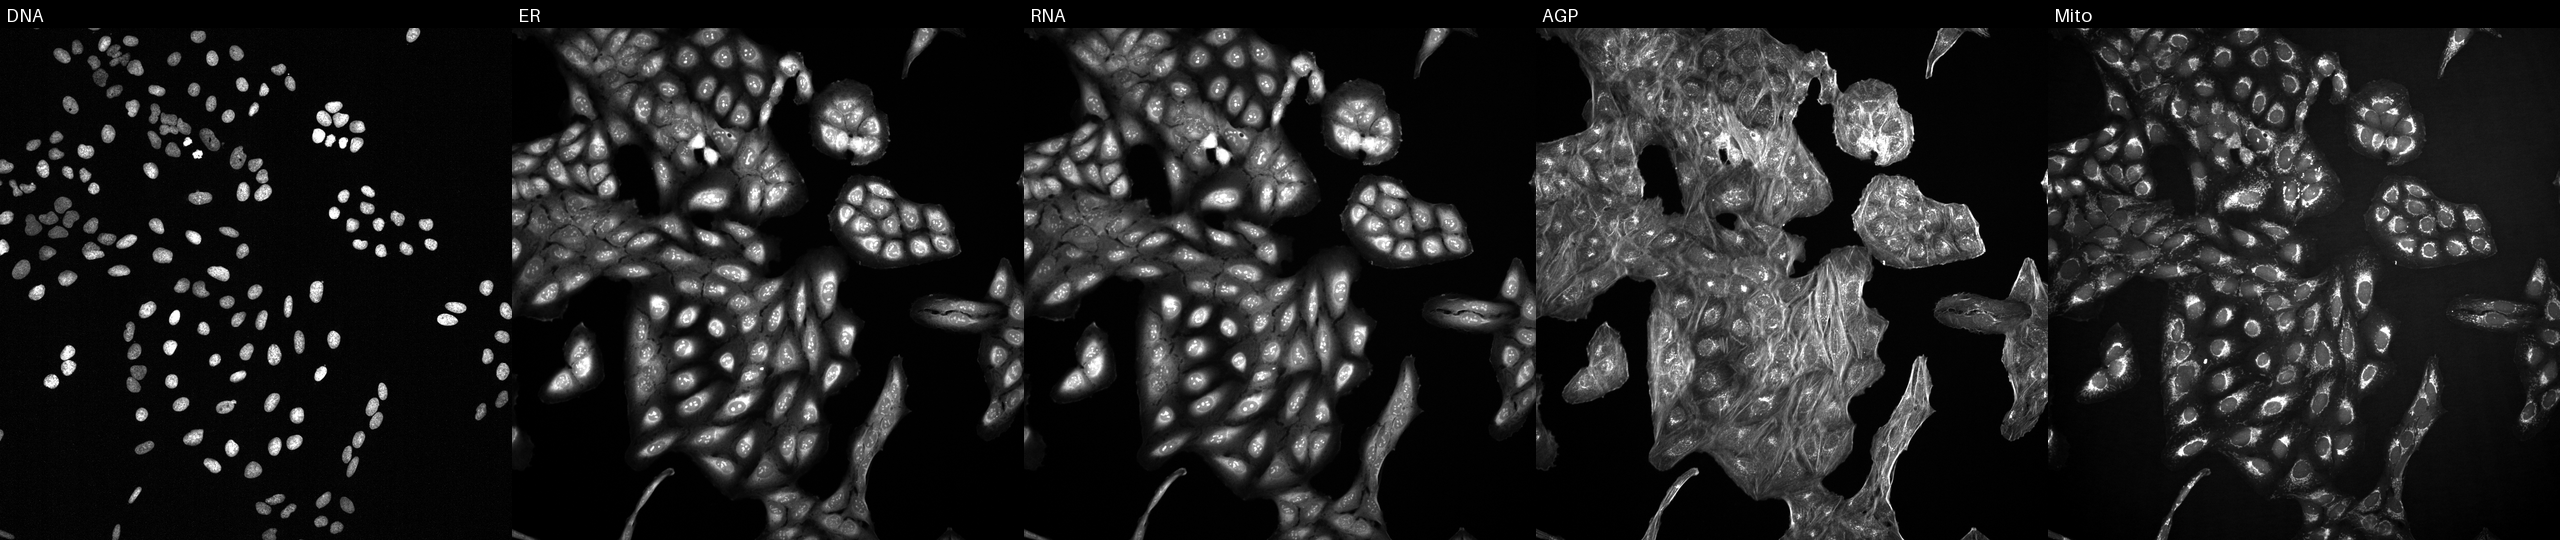
Five-channel Cell Painting image of U2OS cells with an unidentified perturbation (not annotated in JUMP metadata). Panels show, left to right, DNA (nuclei); ER (endoplasmic reticulum); RNA (nucleoli and cytoplasmic RNA); AGP (actin cytoskeleton, Golgi, and plasma membrane); Mito (mitochondria). Source 2, plate 1053601763, well B20.